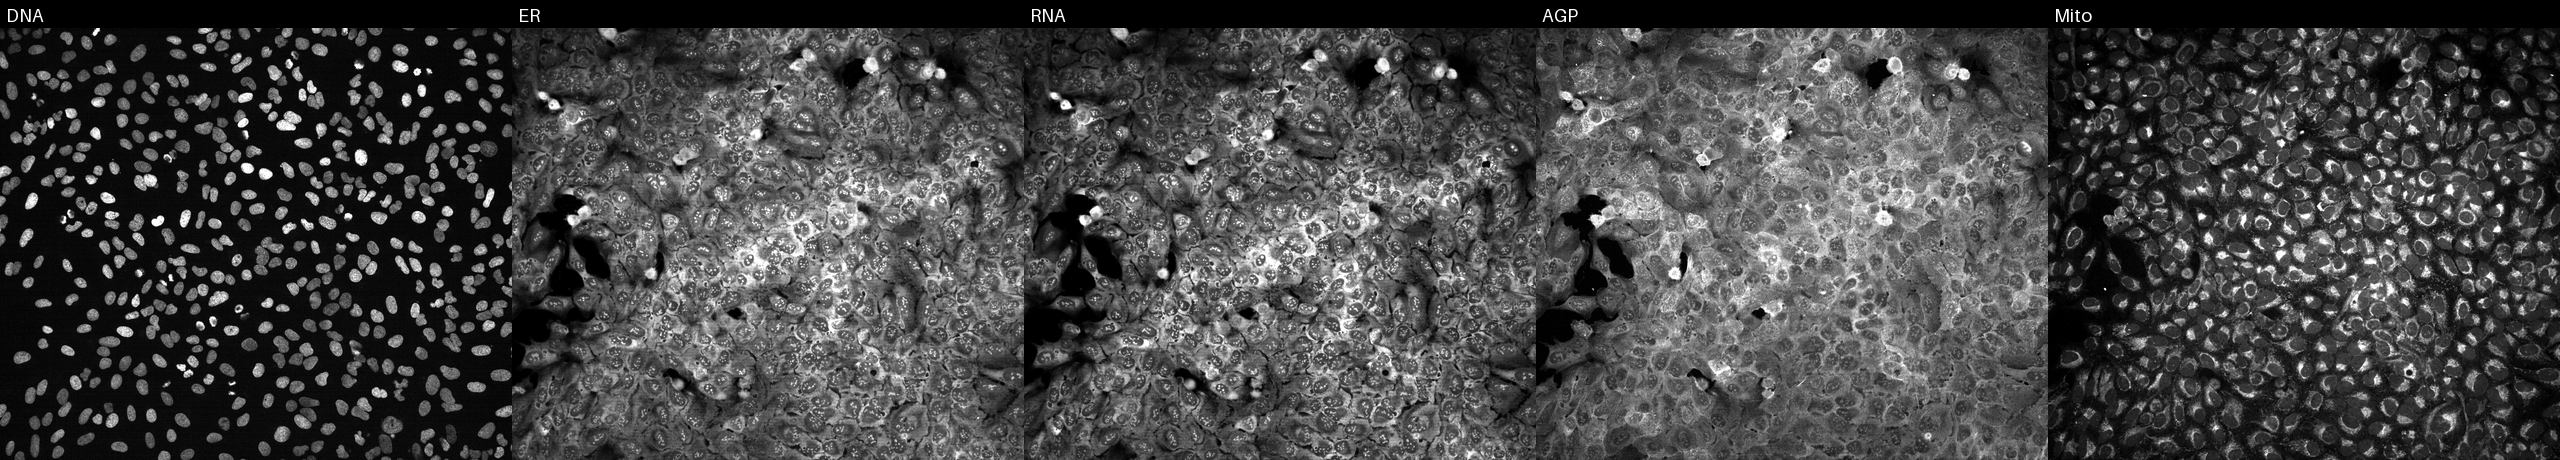
This image strip shows the five Cell Painting channels for a single field of U2OS cells with IL27RA knocked out by CRISPR. From left to right: DNA, ER, RNA, AGP, and Mito.